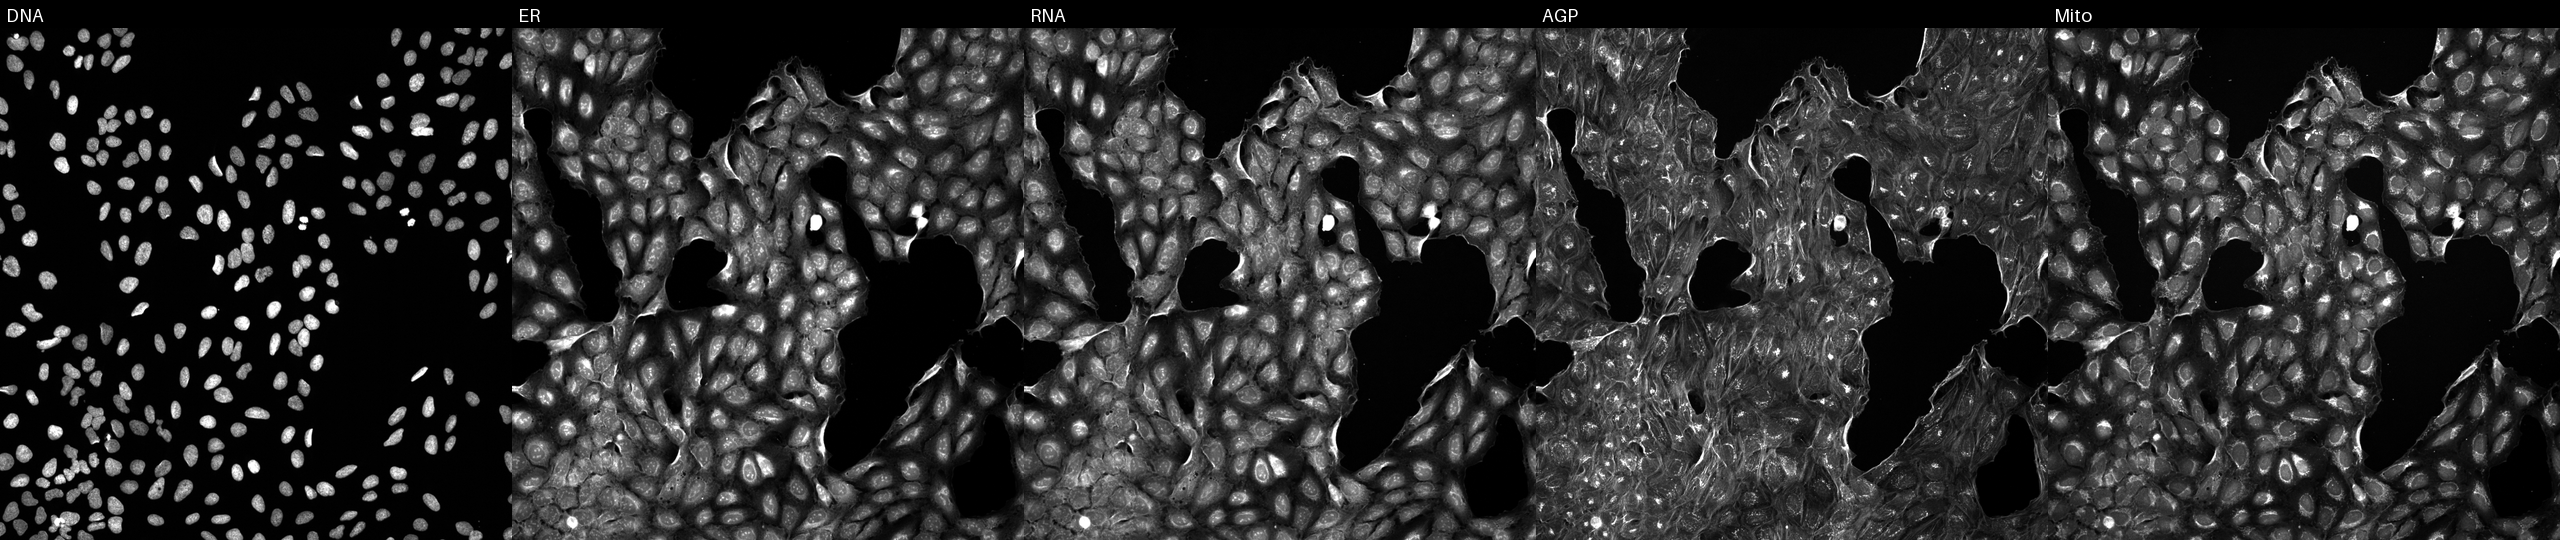
JUMP Cell Painting — COMPOUND plate. U2OS cells exposed to a small-molecule compound (InChIKey XMMGGPRLNWEGPK-UHFFFAOYSA-N) [SMILES: CN(C)c1ncccc1C(=O)N1CC(S(=O)(=O)Nc2ccccc2)C1]. The five panels, left to right, show Hoechst 33342, concanavalin A, SYTO 14, phalloidin and WGA, MitoTracker.